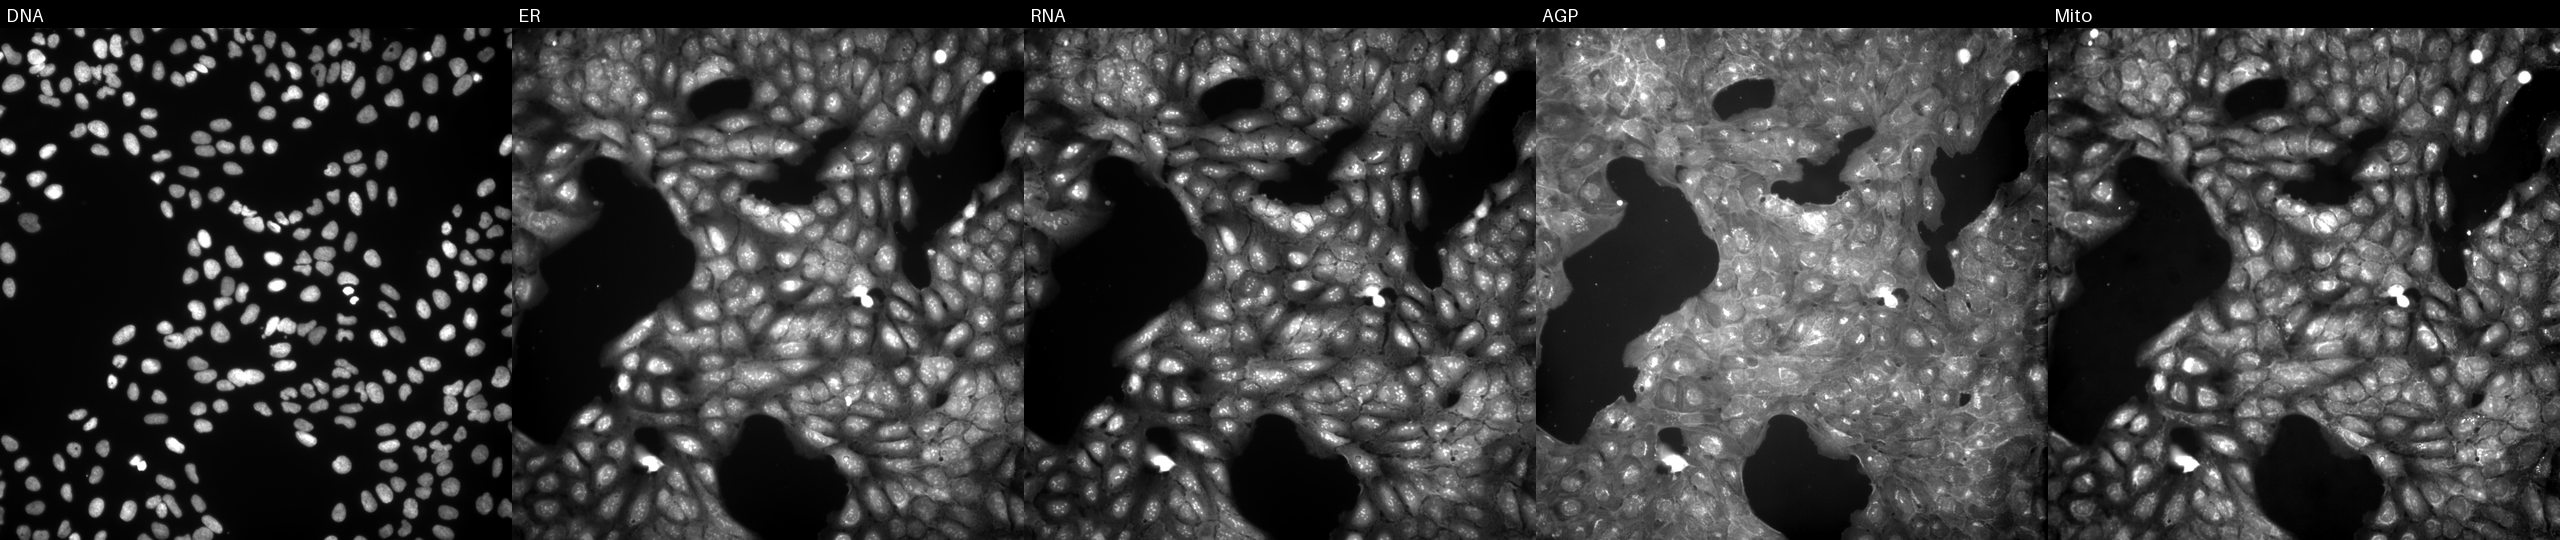
U2OS cells, Cell Painting assay, exposed to a small-molecule compound (InChIKey VECQKJYWXFSGIZ-UHFFFAOYSA-N) [SMILES: Cc1ccc(C(C)C)c(OCCN=c2[nH]c3c(c(=O)n(C)c(=O)n3C)n2C)c1] (JUMP id JCP2022_093388). Channels (left→right): DNA (nuclei); ER (endoplasmic reticulum); RNA (nucleoli and cytoplasmic RNA); AGP (actin cytoskeleton, Golgi, and plasma membrane); Mito (mitochondria). Each panel is percentile-stretched 16-bit fluorescence.